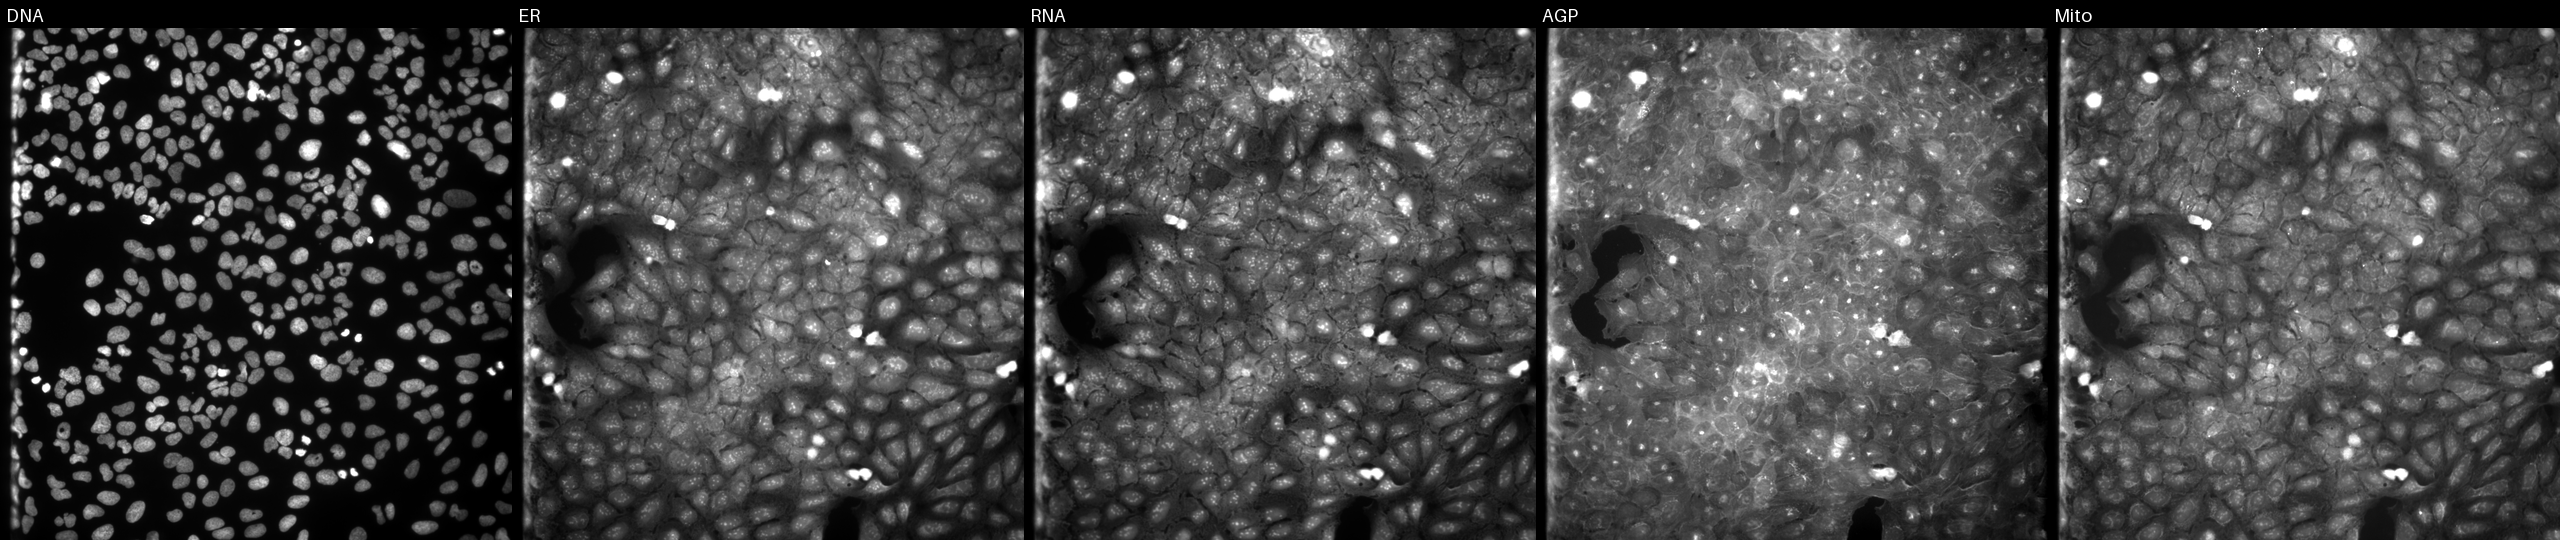
Channels (left→right): DNA, ER, RNA, AGP, and Mito. U2OS osteosarcoma cells perturbed with a small-molecule compound (JUMP id JCP2022_045956). Cell Painting assay, JUMP-CP dataset.